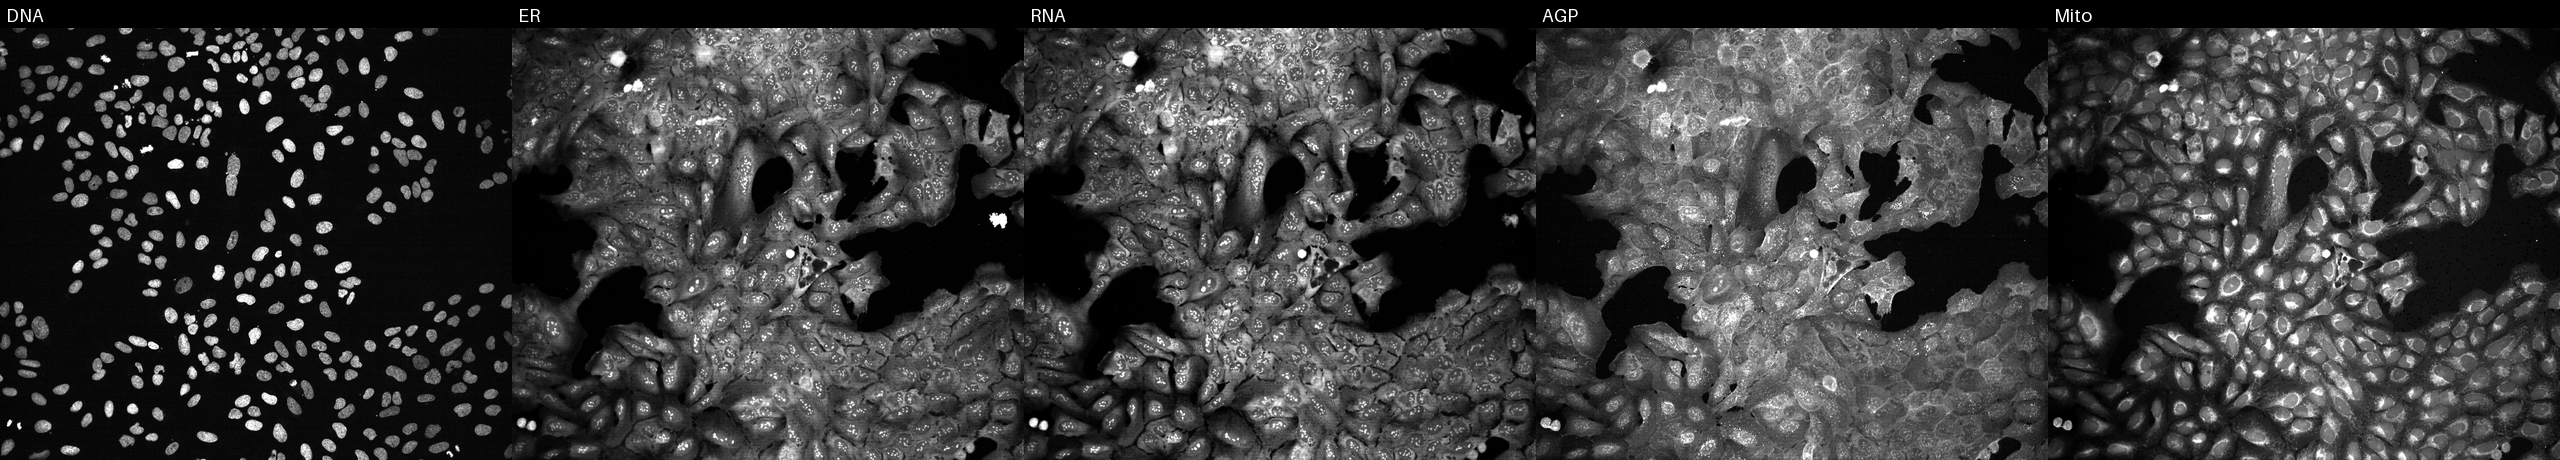
Five-channel Cell Painting image of U2OS cells CRISPR-edited to disrupt ATP10D (JUMP id JCP2022_800690). Panels show, left to right, Hoechst 33342, concanavalin A, SYTO 14, phalloidin and WGA, MitoTracker.